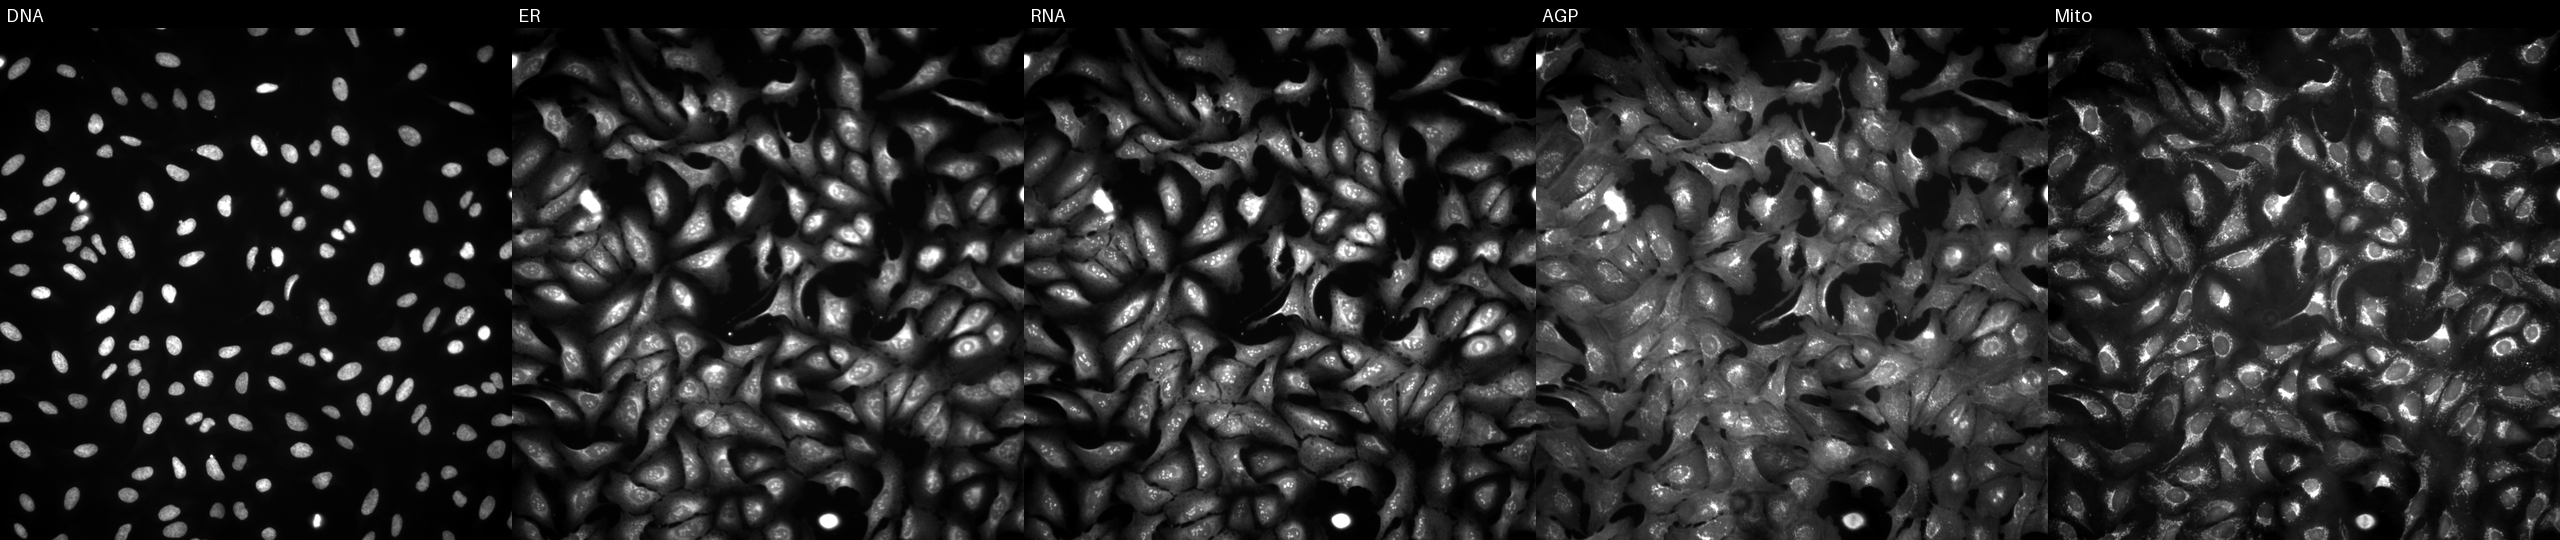
Panels show, left to right, Hoechst 33342, concanavalin A, SYTO 14, phalloidin and WGA, MitoTracker. U2OS osteosarcoma cells transduced with an ORF construct for RPN1 (JUMP id JCP2022_906451). Cell Painting assay, JUMP-CP dataset. Source 4, plate BR00121543, well G17.